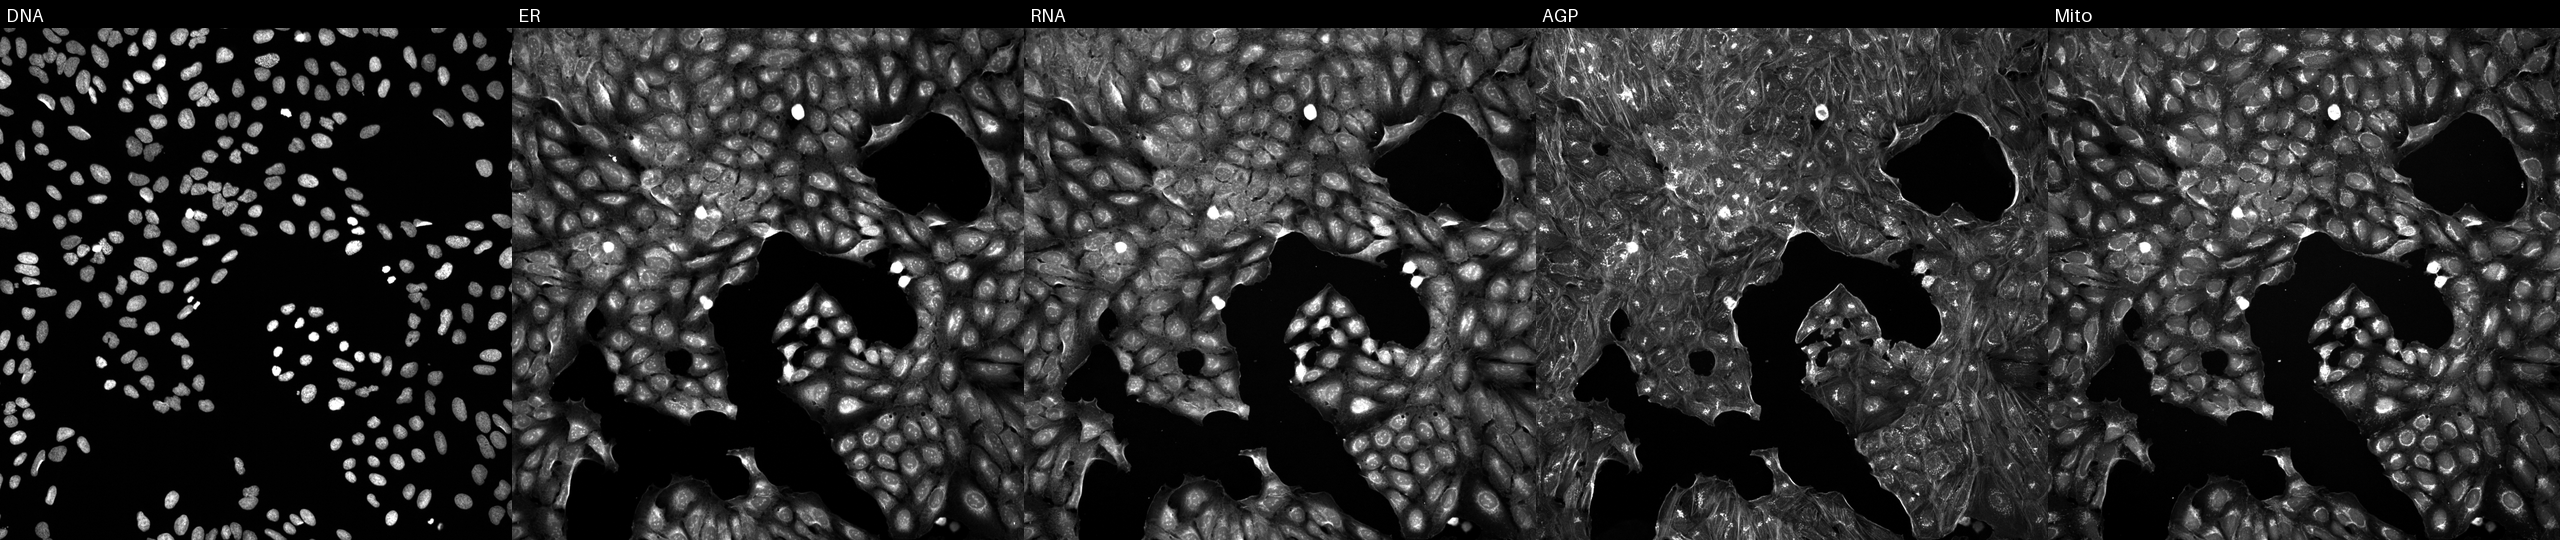
U2OS cells, Cell Painting assay, treated with a small-molecule compound (InChIKey VSYHDGPEVPJSPT-UHFFFAOYSA-N) (JUMP id JCP2022_096082). Channels (left→right): DNA, ER, RNA, AGP, and Mito. Each panel is percentile-stretched 16-bit fluorescence.